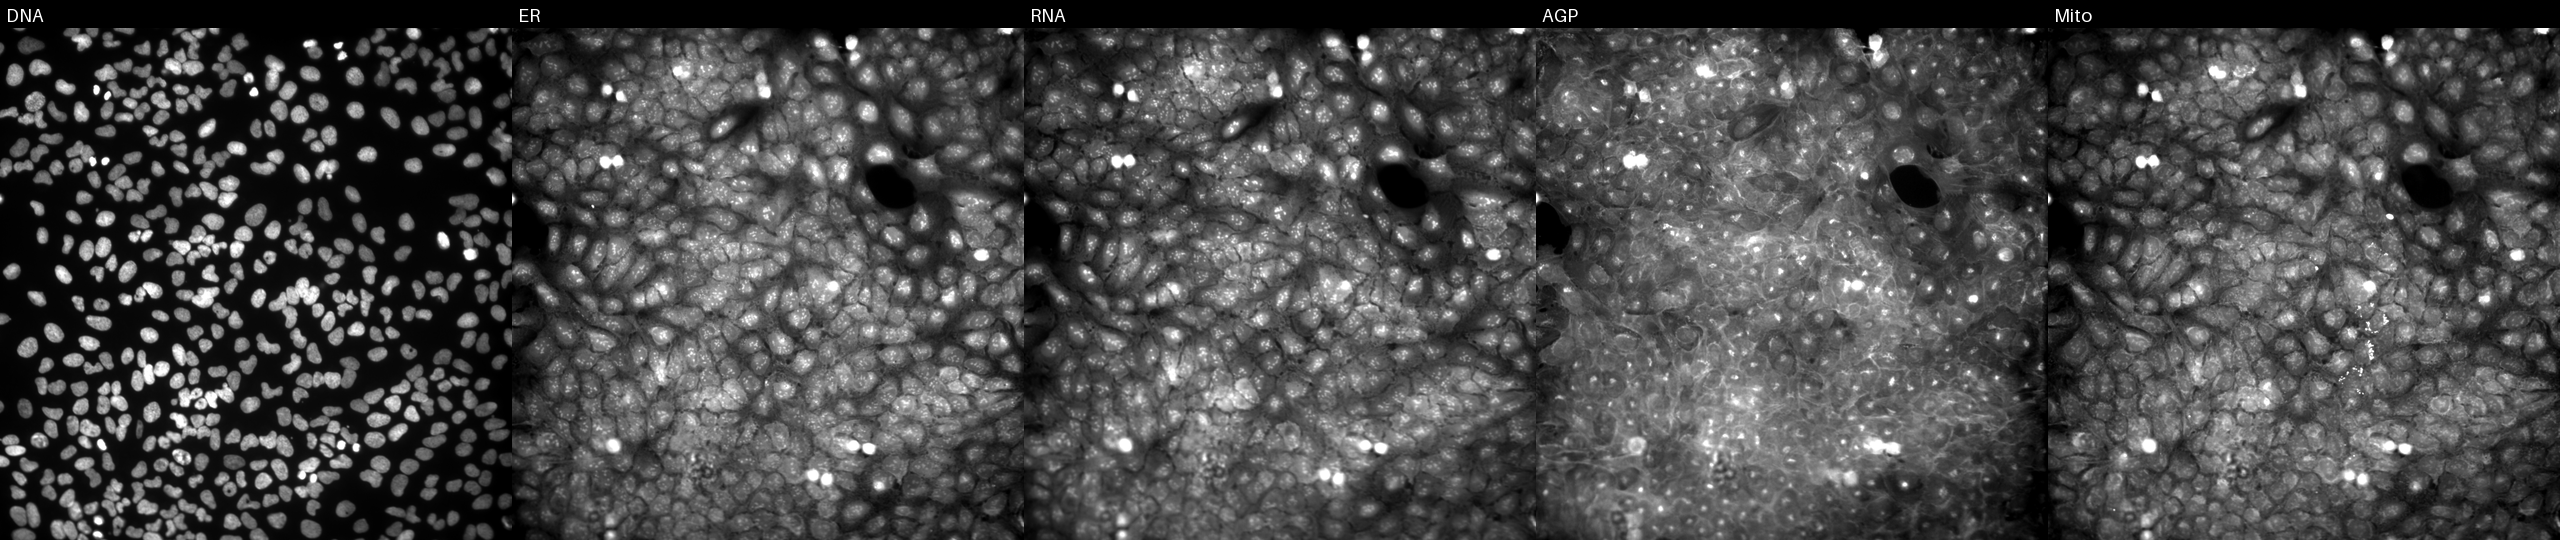
Five-channel Cell Painting image of U2OS cells treated with a small-molecule compound (InChIKey JLWXDHAAPLENPW-UHFFFAOYSA-N) [SMILES: CCCOC(=O)COc1ccc2c(=O)c(-c3ccccc3OC)coc2c1] (JUMP id JCP2022_040647). The five panels, left to right, show DNA, ER, RNA, AGP, and Mito.